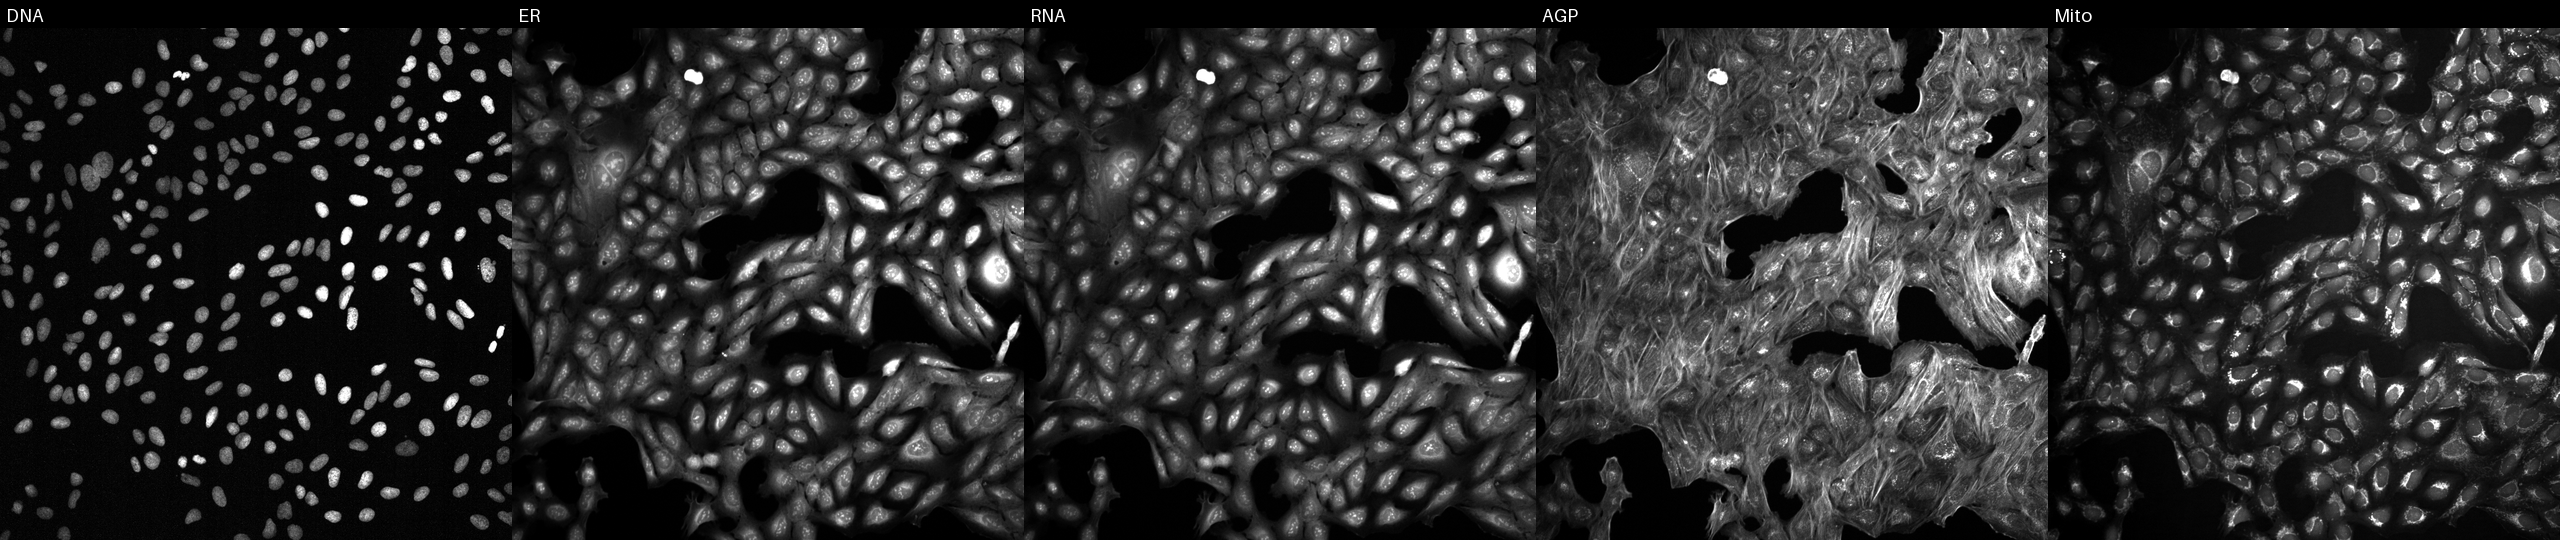
This image strip shows the five Cell Painting channels for a single field of U2OS cells perturbed with a small-molecule compound (InChIKey WVZHYJOBEBUHNT-UHFFFAOYSA-N) [SMILES: CN1CCN(CCc2cn3ncnc3nc2-c2ccc(F)cc2)CC1] (JUMP id JCP2022_101568). From left to right: DNA (nuclei); ER (endoplasmic reticulum); RNA (nucleoli and cytoplasmic RNA); AGP (actin cytoskeleton, Golgi, and plasma membrane); Mito (mitochondria).